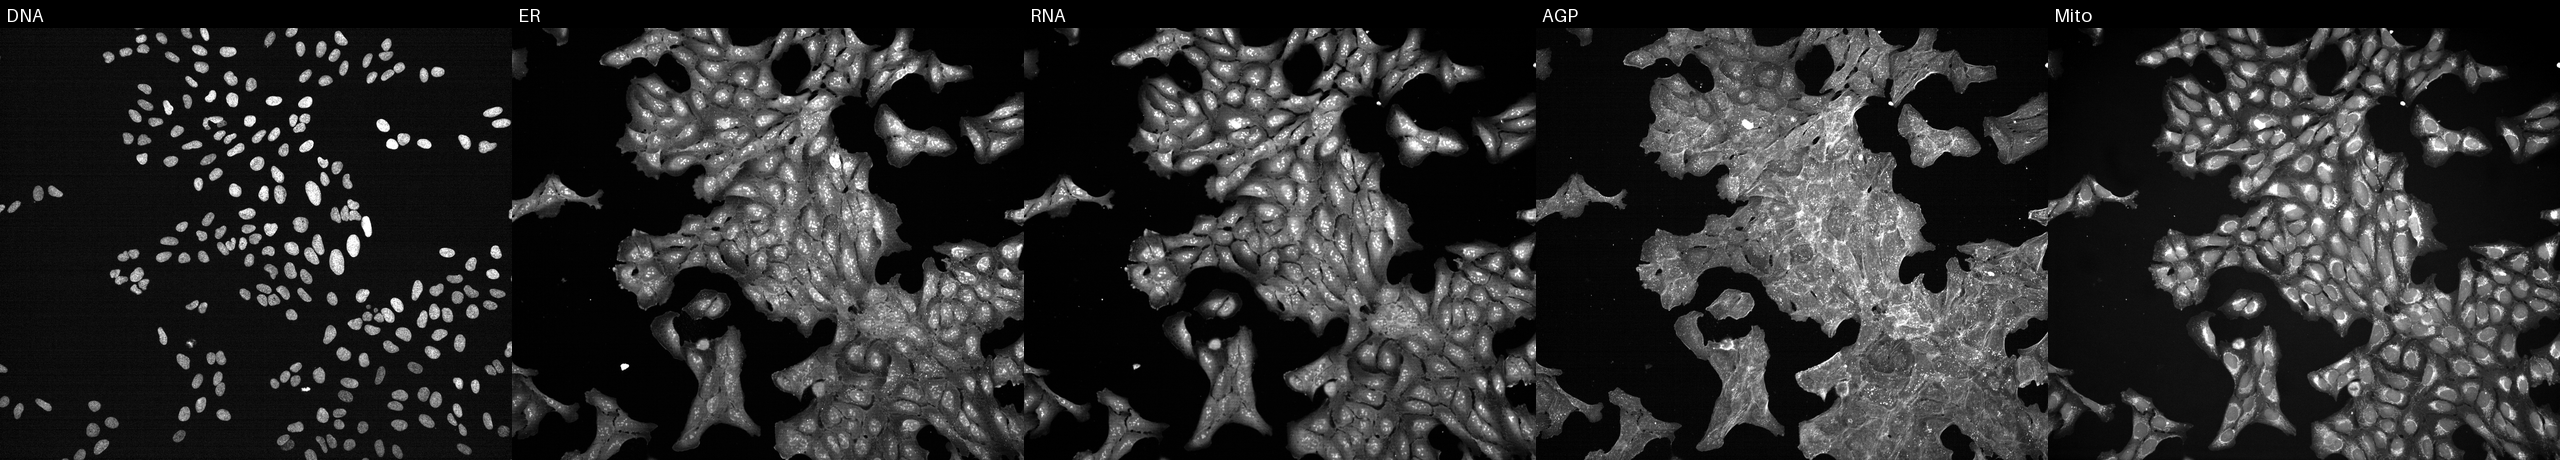
JUMP Cell Painting — TARGET2 plate. U2OS cells treated with DMSO vehicle only (negative control). The five panels, left to right, show Hoechst 33342, concanavalin A, SYTO 14, phalloidin and WGA, MitoTracker. Source 7, plate CP2-SC1-25, well M13.